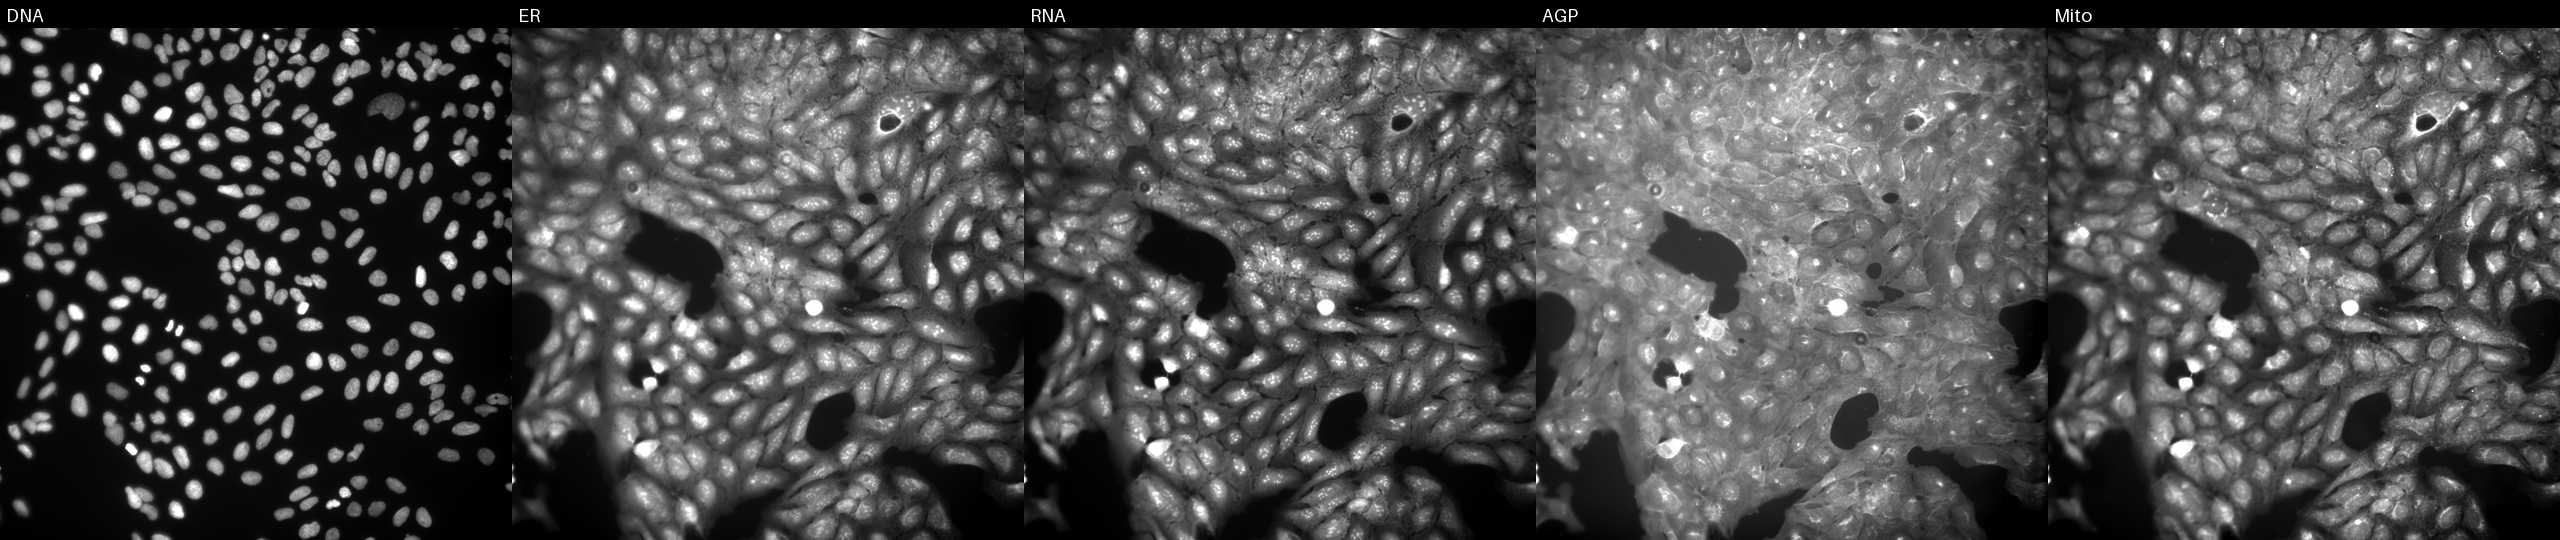
U2OS cells, Cell Painting assay, exposed to a small-molecule compound. Panels show, left to right, Hoechst 33342, concanavalin A, SYTO 14, phalloidin and WGA, MitoTracker. Each panel is percentile-stretched 16-bit fluorescence.